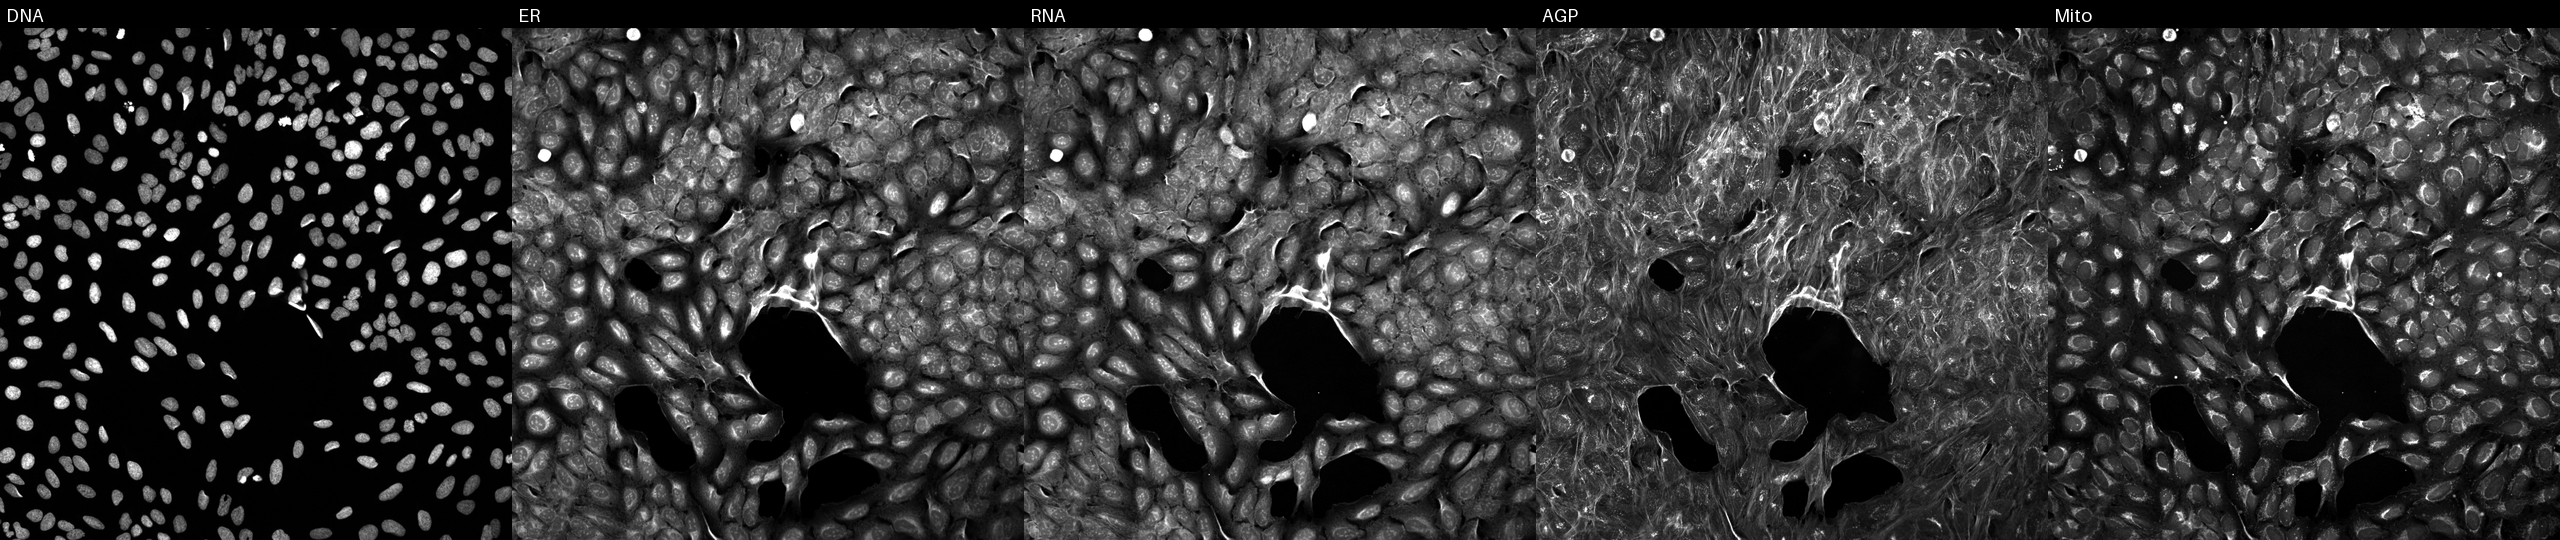
This image strip shows the five Cell Painting channels for a single field of U2OS cells treated with a small-molecule compound (InChIKey JDKKNQACNITFEA-UHFFFAOYSA-N) (JUMP id JCP2022_039047). Panels show, left to right, Hoechst 33342, concanavalin A, SYTO 14, phalloidin and WGA, MitoTracker.